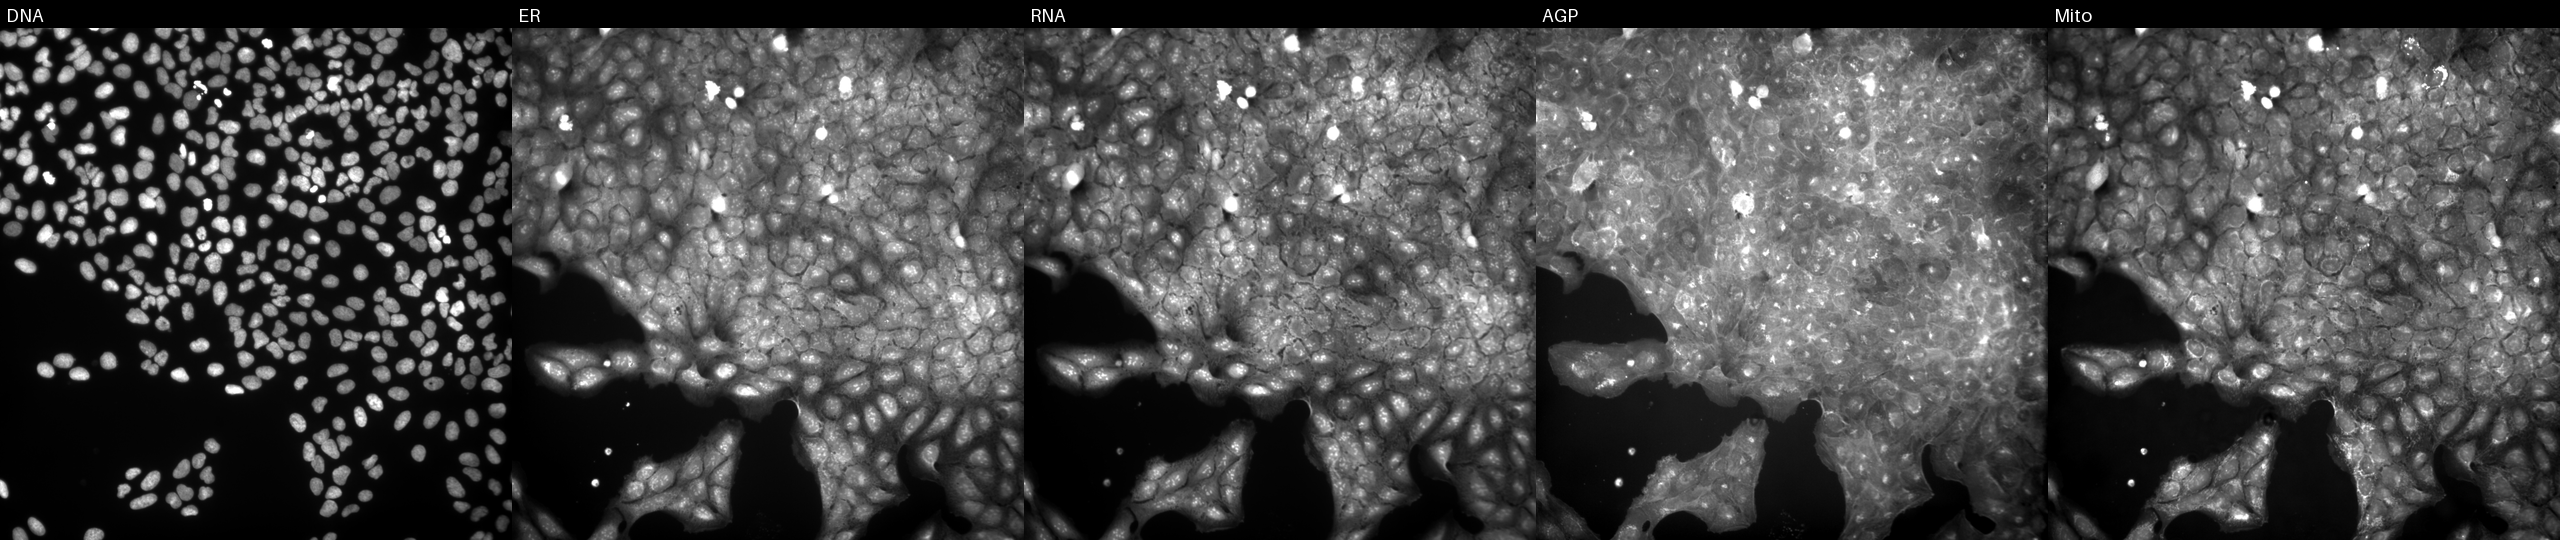
U2OS cells, Cell Painting assay, exposed to a small-molecule compound (JUMP id JCP2022_029949). From left to right: DNA (nuclei); ER (endoplasmic reticulum); RNA (nucleoli and cytoplasmic RNA); AGP (actin cytoskeleton, Golgi, and plasma membrane); Mito (mitochondria). Each panel is percentile-stretched 16-bit fluorescence.